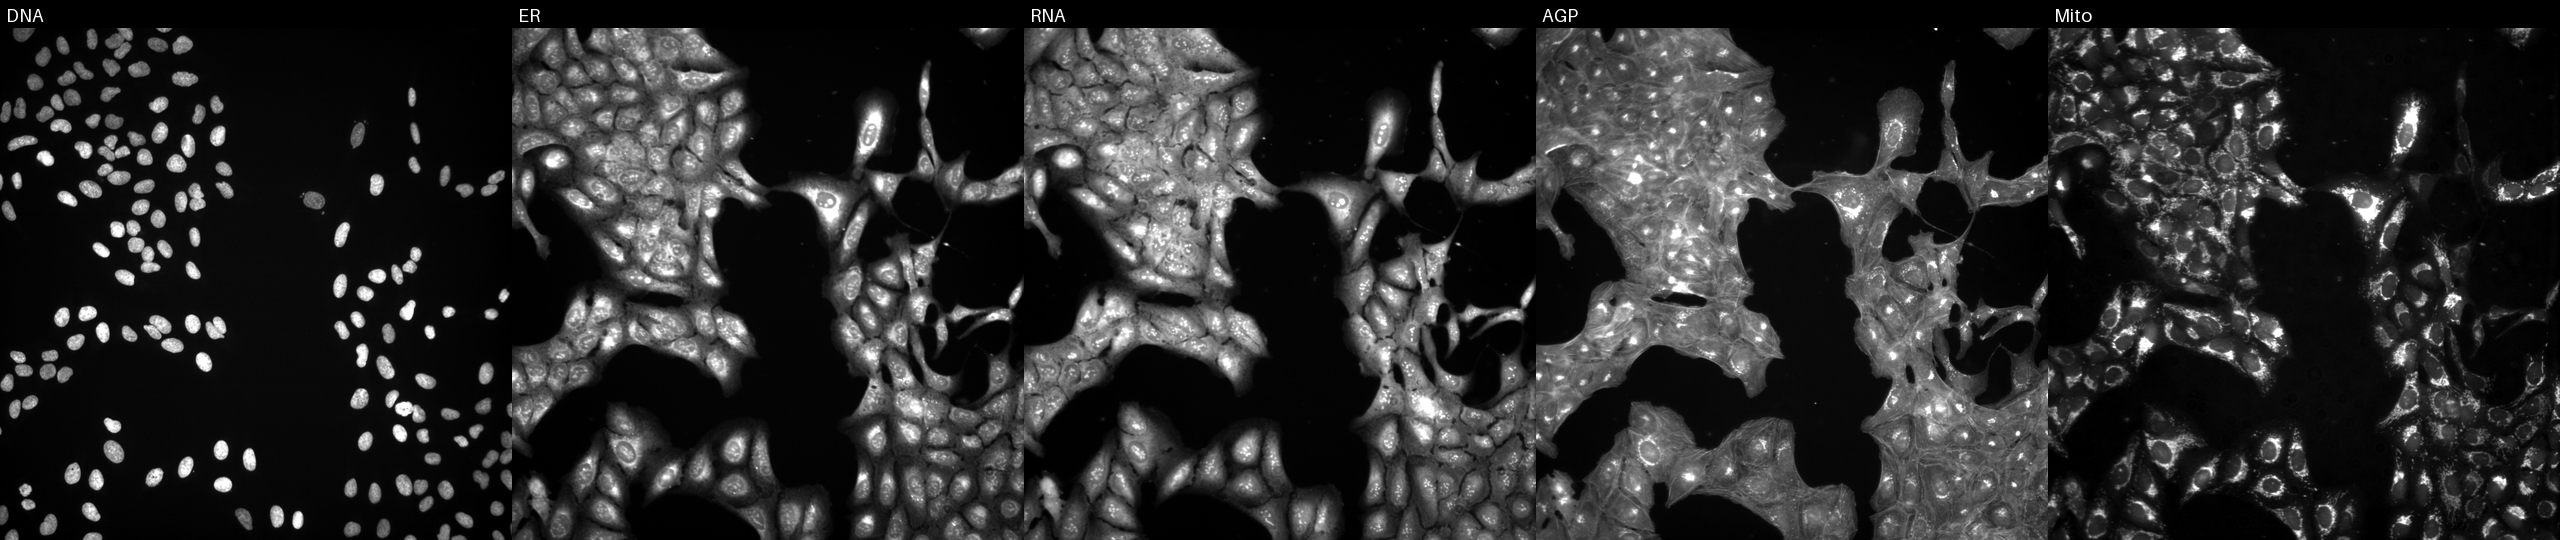
Five-channel Cell Painting image of U2OS cells exposed to DMSO alone as a negative control (JUMP id JCP2022_033924). The five panels, left to right, show Hoechst 33342, concanavalin A, SYTO 14, phalloidin and WGA, MitoTracker.